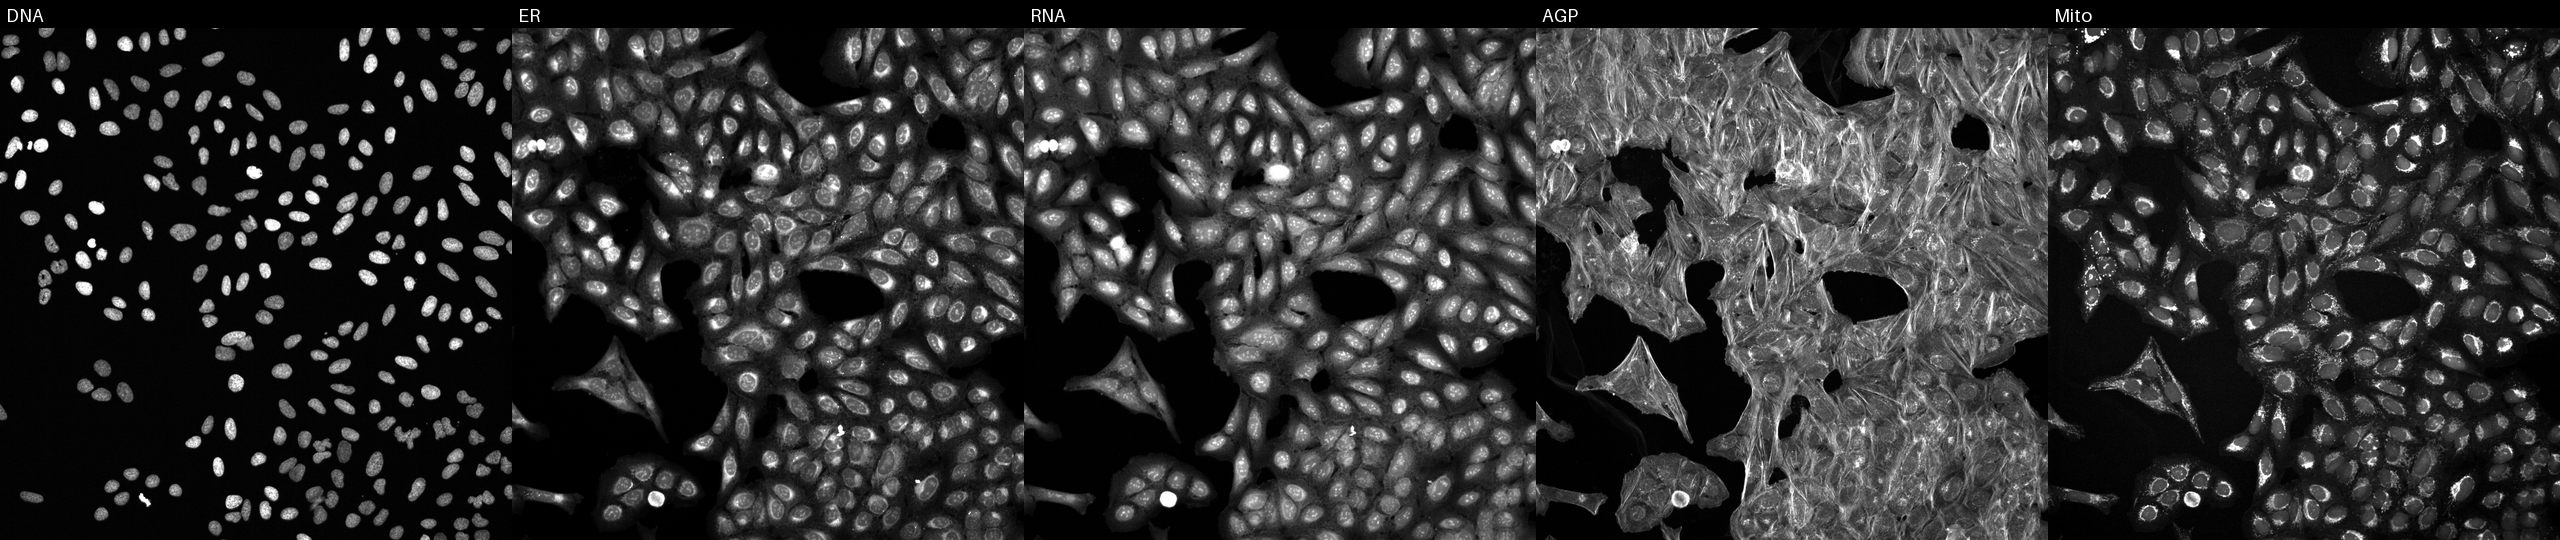
JUMP Cell Painting — COMPOUND plate. U2OS cells perturbed with a small-molecule compound (InChIKey HHMHKWFHWAPSRV-UHFFFAOYSA-N). From left to right: Hoechst 33342, concanavalin A, SYTO 14, phalloidin and WGA, MitoTracker. Source 6, plate 110000293083, well H06.